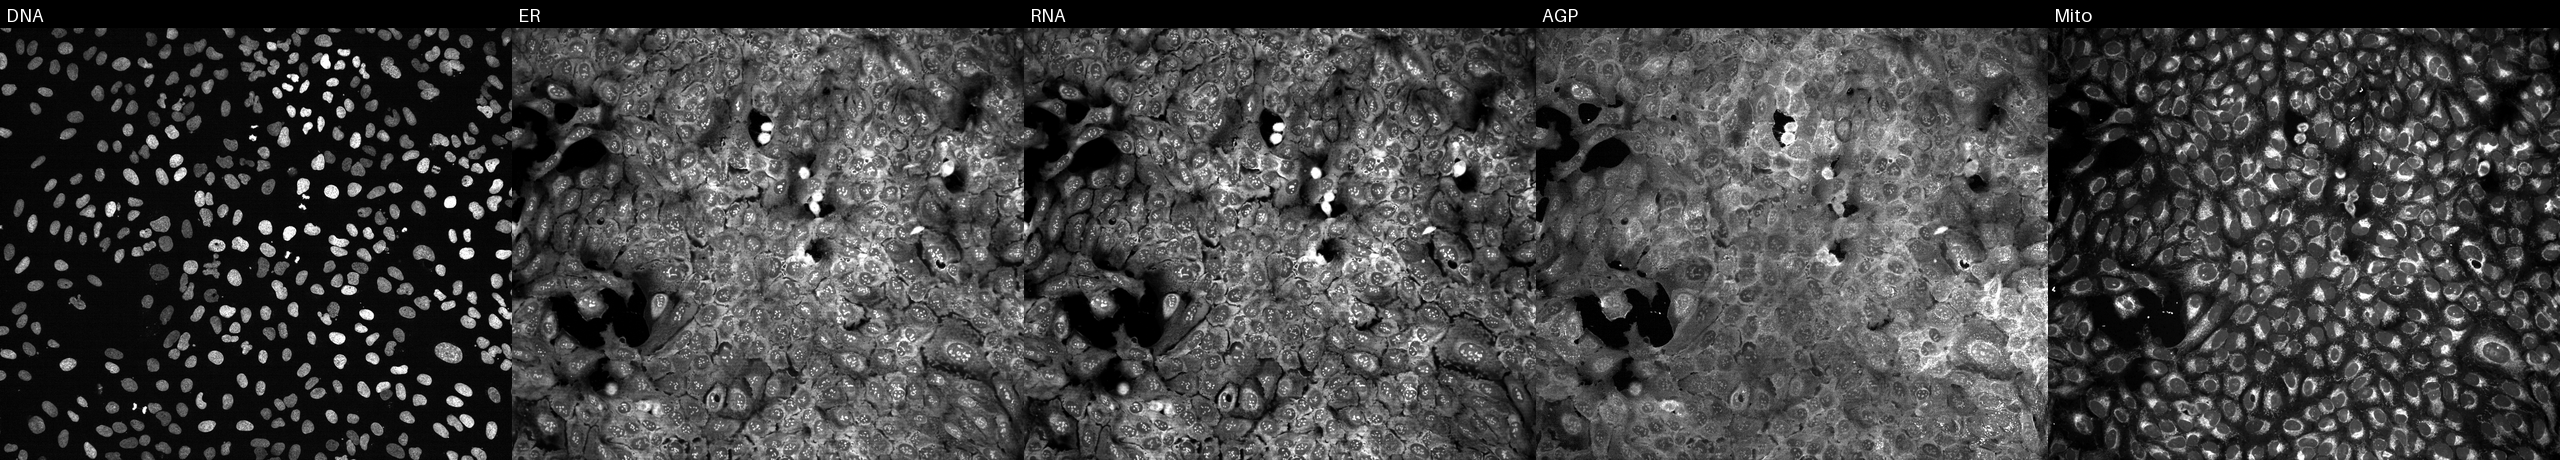
U2OS cells, Cell Painting assay, following CRISPR knockout of RAPGEF5 (JUMP id JCP2022_805834). From left to right: Hoechst 33342, concanavalin A, SYTO 14, phalloidin and WGA, MitoTracker. Each panel is percentile-stretched 16-bit fluorescence.